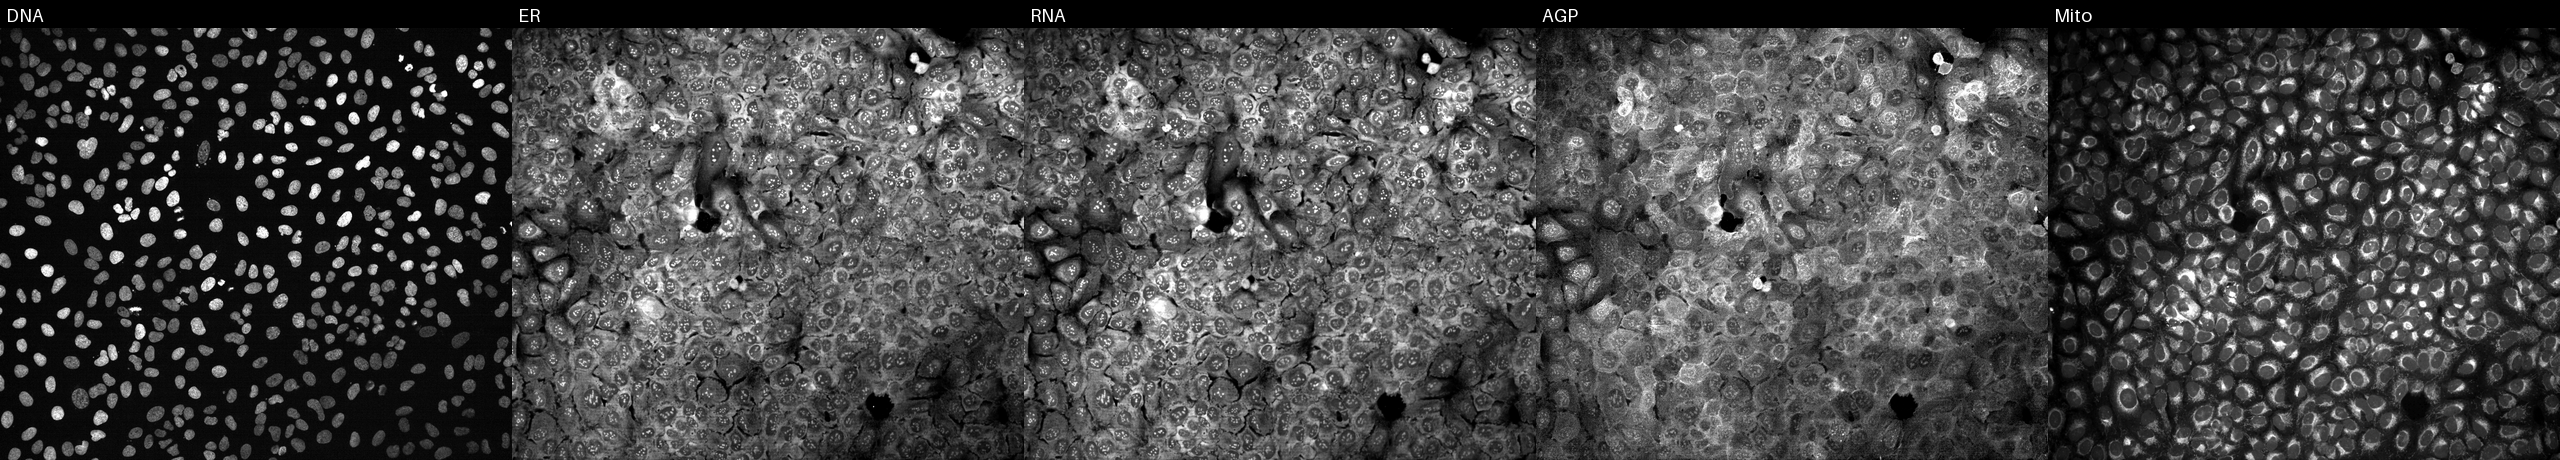
JUMP Cell Painting — CRISPR plate. U2OS cells with LAMB3 knocked out by CRISPR (JUMP id JCP2022_803773). From left to right: DNA, ER, RNA, AGP, and Mito. Source 13, plate CP-CC9-R2-02, well O09.